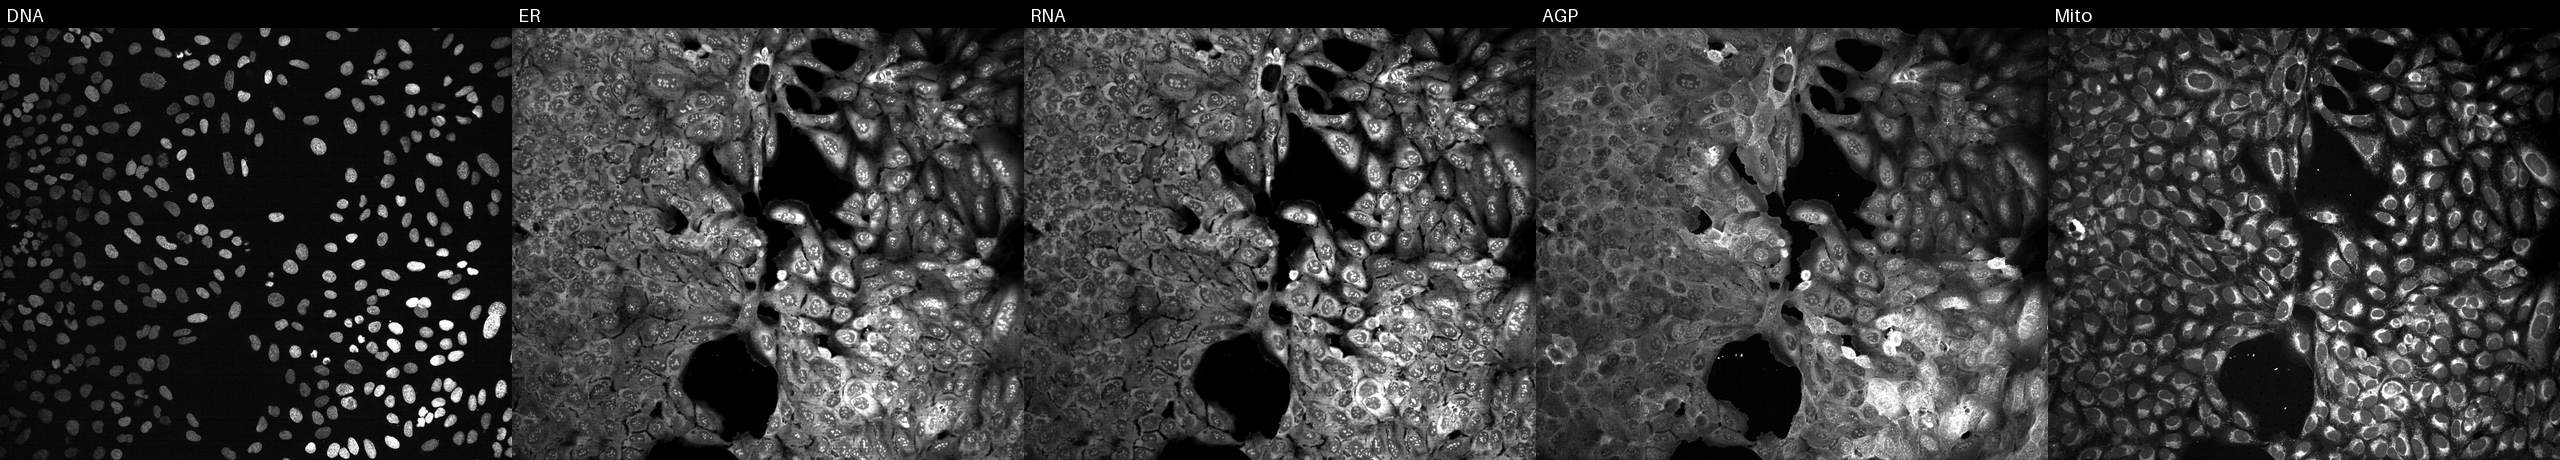
High-content fluorescence microscopy (Cell Painting). Cell line: U2OS. Perturbation: with MCCC1 knocked out by CRISPR (JUMP id JCP2022_804067). Channels (left→right): Hoechst 33342, concanavalin A, SYTO 14, phalloidin and WGA, MitoTracker.